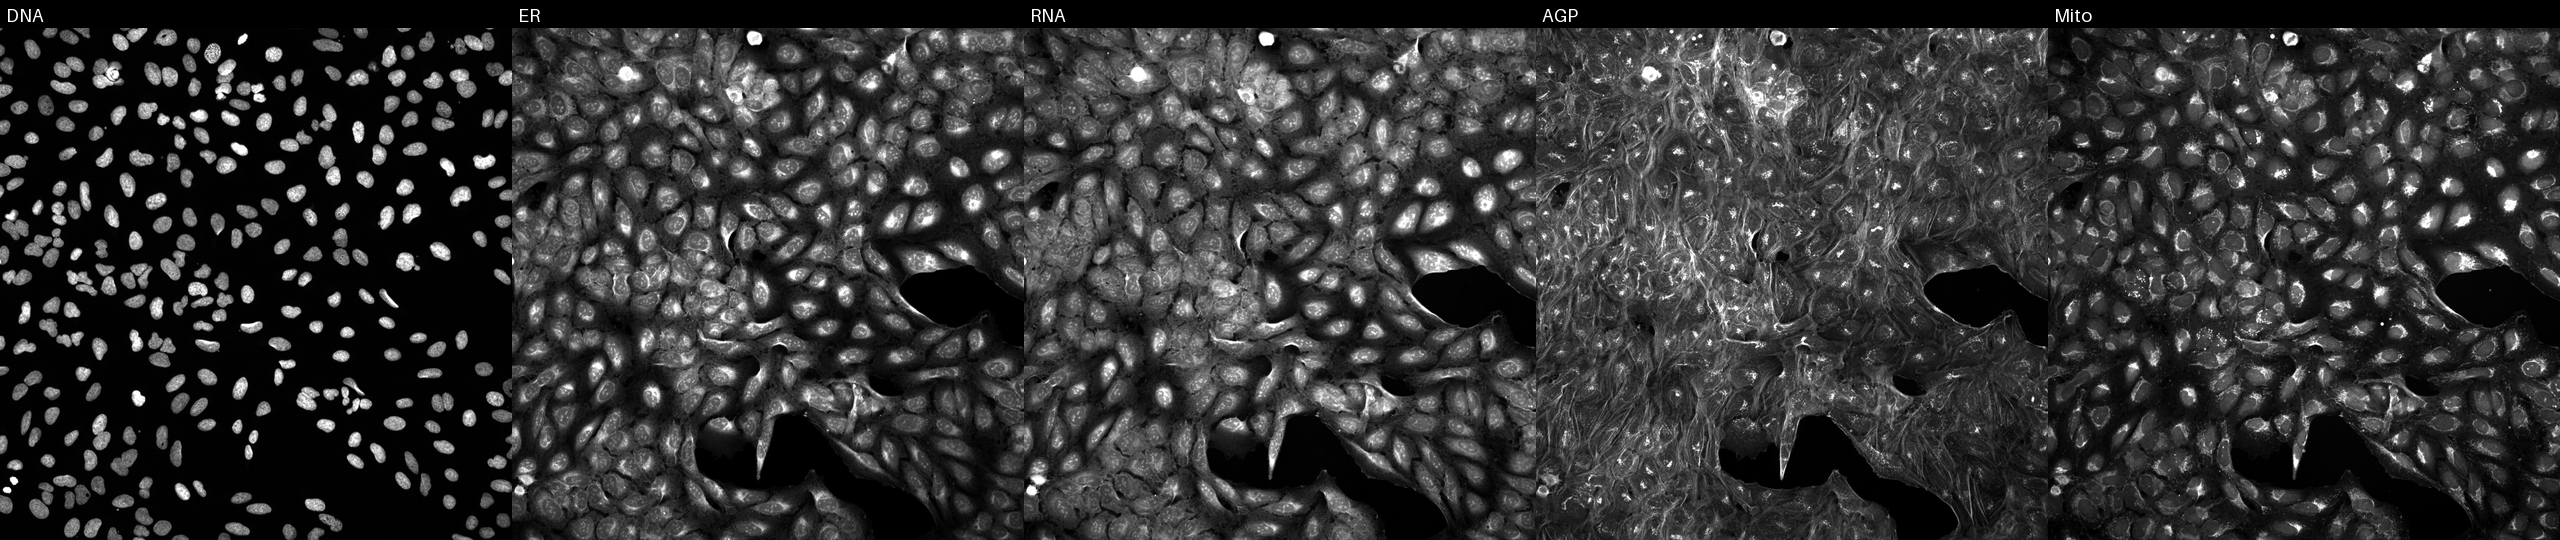
JUMP Cell Painting — TARGET2 plate. U2OS cells perturbed with a small-molecule compound (InChIKey HBUBKKRHXORPQB-UHFFFAOYSA-N) [SMILES: N=c1[nH]c(F)nc2c1ncn2C1OC(CO)C(O)C1O] (JUMP id JCP2022_029186). From left to right: Hoechst 33342, concanavalin A, SYTO 14, phalloidin and WGA, MitoTracker.